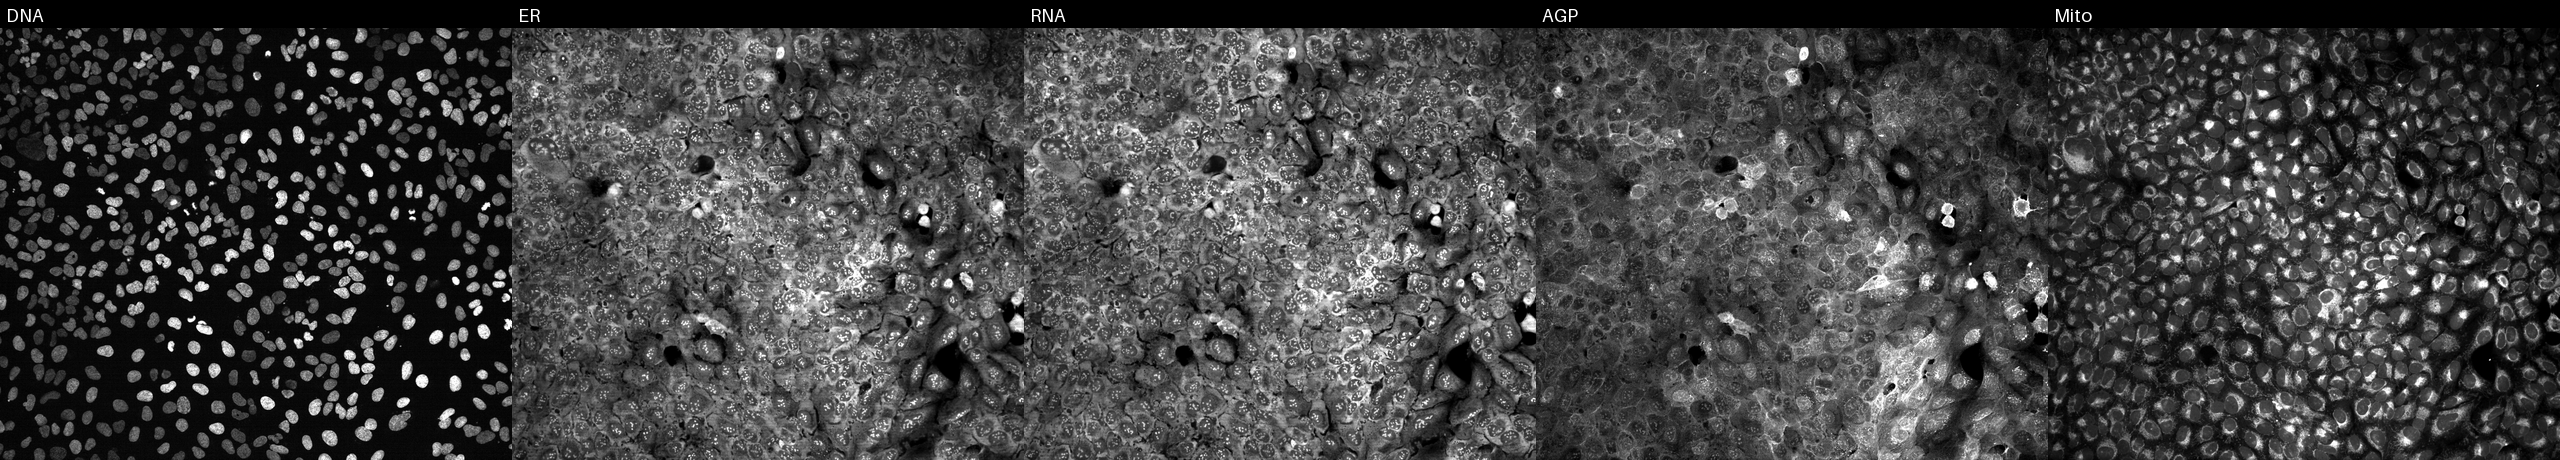
Panels show, left to right, DNA, ER, RNA, AGP, and Mito. U2OS osteosarcoma cells with ABHD3 knocked out by CRISPR. Cell Painting assay, JUMP-CP dataset. Source 13, plate CP-CC9-R4-04, well G06.